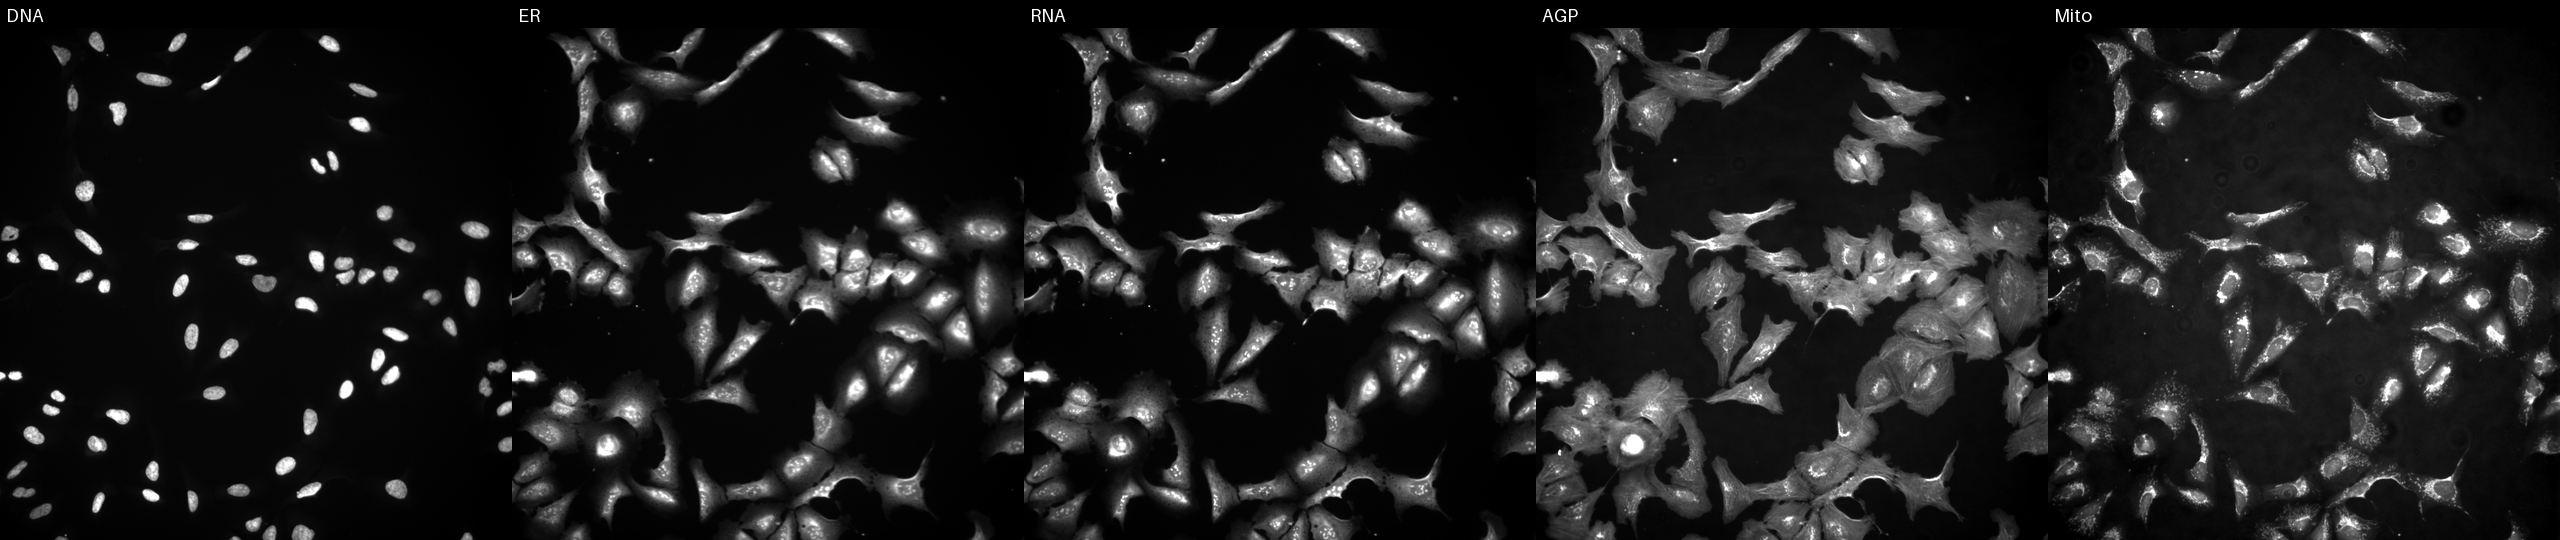
Panels show, left to right, DNA (nuclei); ER (endoplasmic reticulum); RNA (nucleoli and cytoplasmic RNA); AGP (actin cytoskeleton, Golgi, and plasma membrane); Mito (mitochondria). U2OS osteosarcoma cells transduced with an ORF construct for PLAC1 (JUMP id JCP2022_902359). Cell Painting assay, JUMP-CP dataset. Source 4, plate BR00124784, well G17.